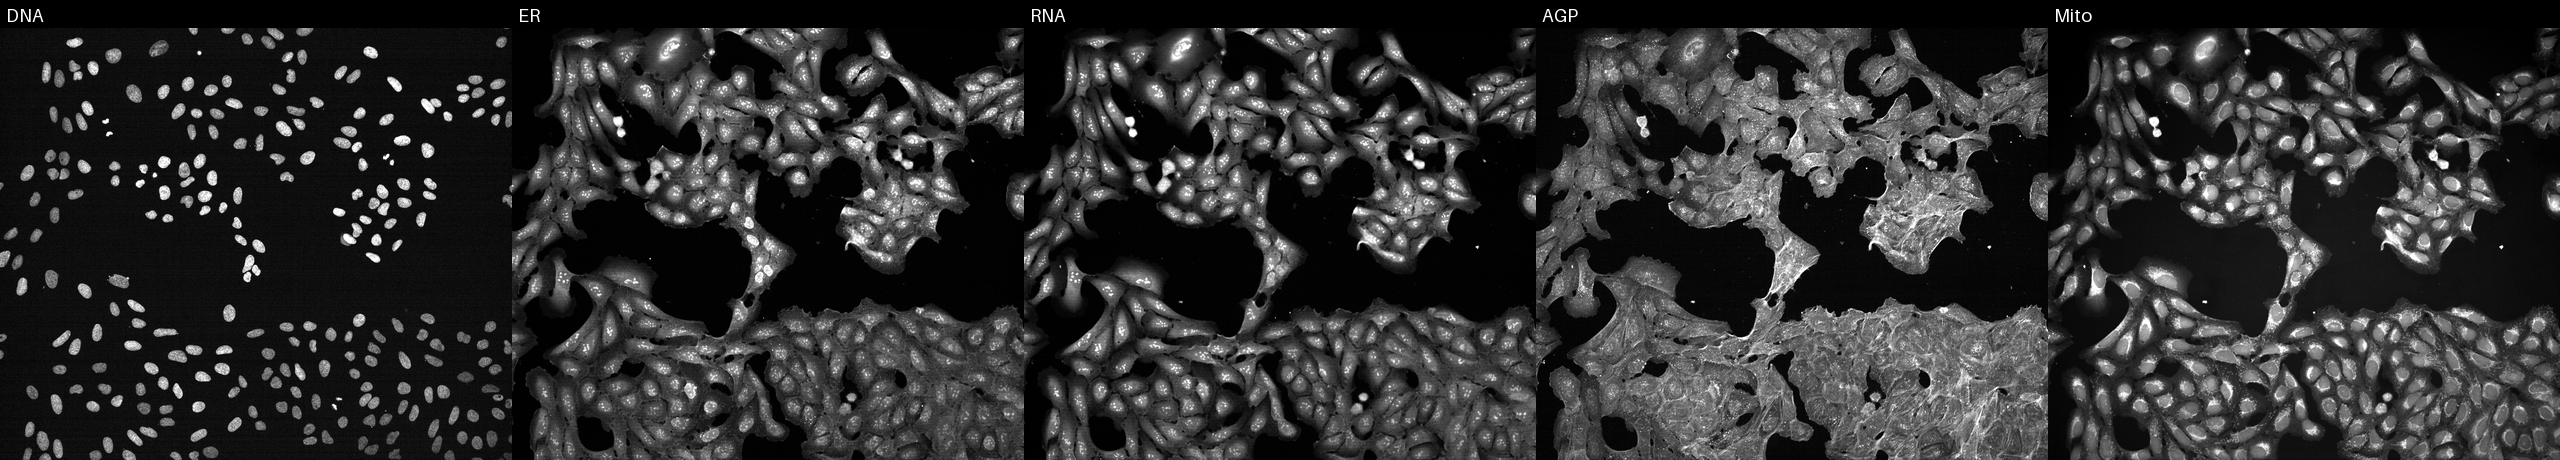
JUMP Cell Painting — TARGET2 plate. U2OS cells perturbed with a small-molecule compound (InChIKey TZDUHAJSIBHXDL-UHFFFAOYSA-N). From left to right: DNA, ER, RNA, AGP, and Mito.